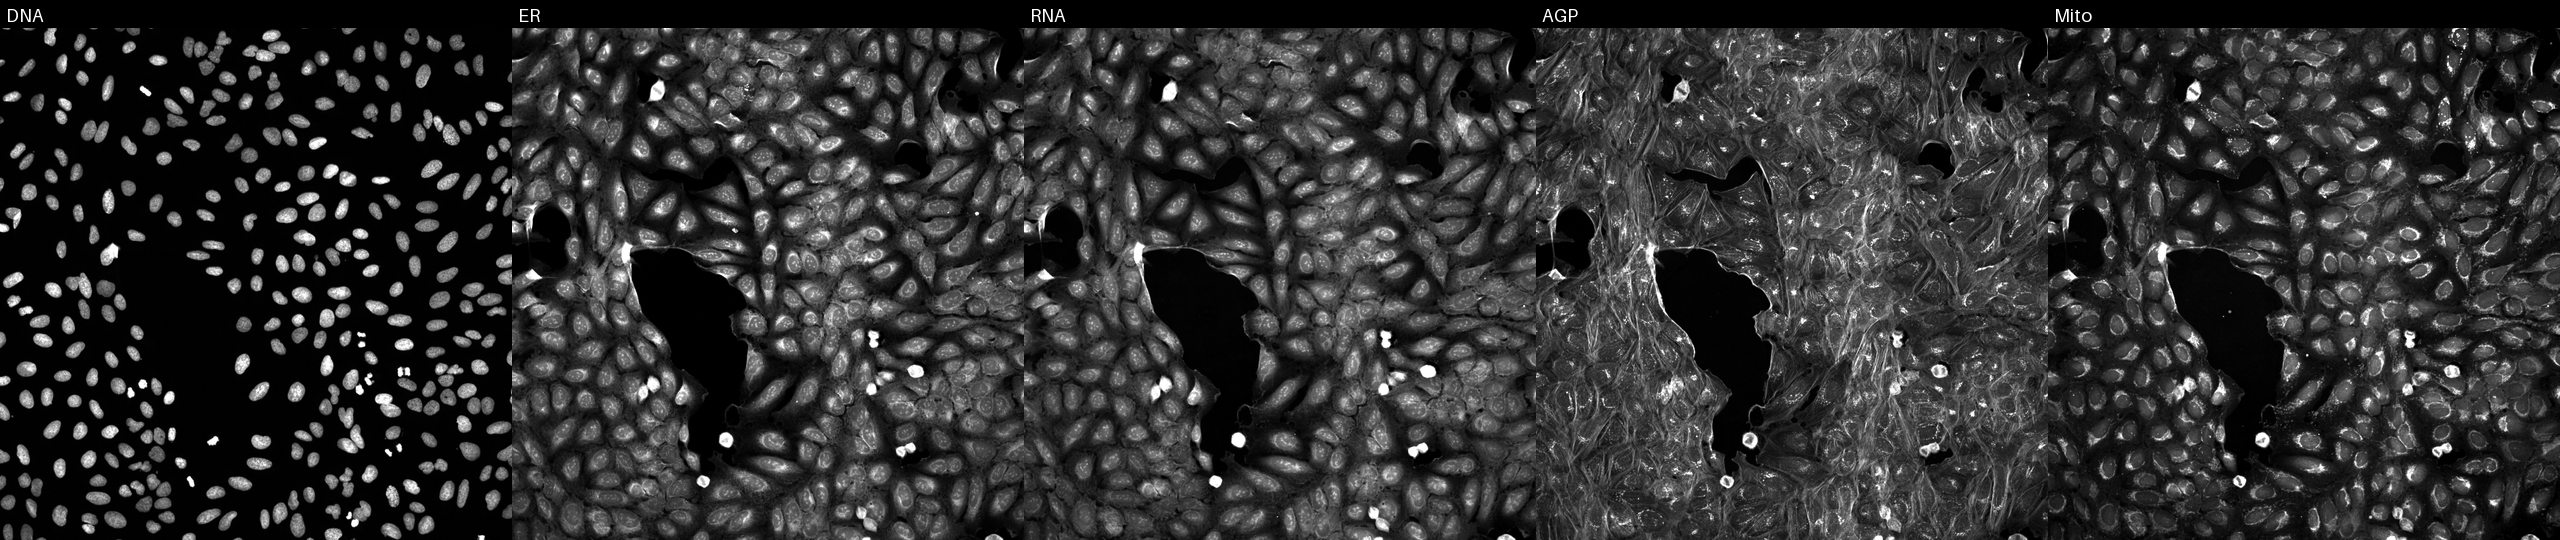
U2OS cells, Cell Painting assay, treated with DMSO vehicle only (negative control). The five panels, left to right, show Hoechst 33342, concanavalin A, SYTO 14, phalloidin and WGA, MitoTracker. Each panel is percentile-stretched 16-bit fluorescence. Source 5, plate ACPJUM032, well C17.